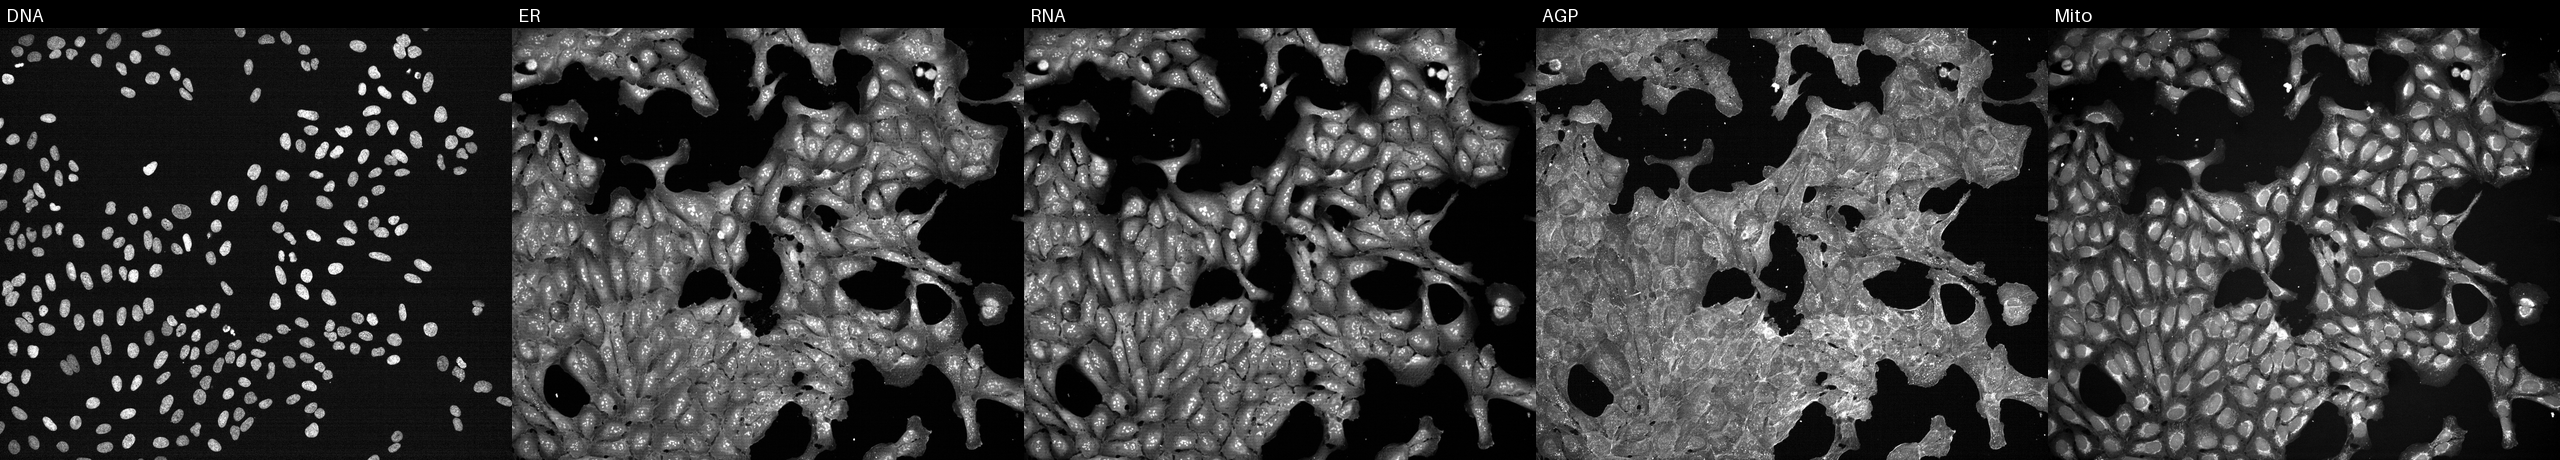
High-content fluorescence microscopy (Cell Painting). Cell line: U2OS. Perturbation: exposed to DMSO alone as a negative control. Channels (left→right): DNA, ER, RNA, AGP, and Mito. Source 7, plate CP2-SC1-25, well E01.